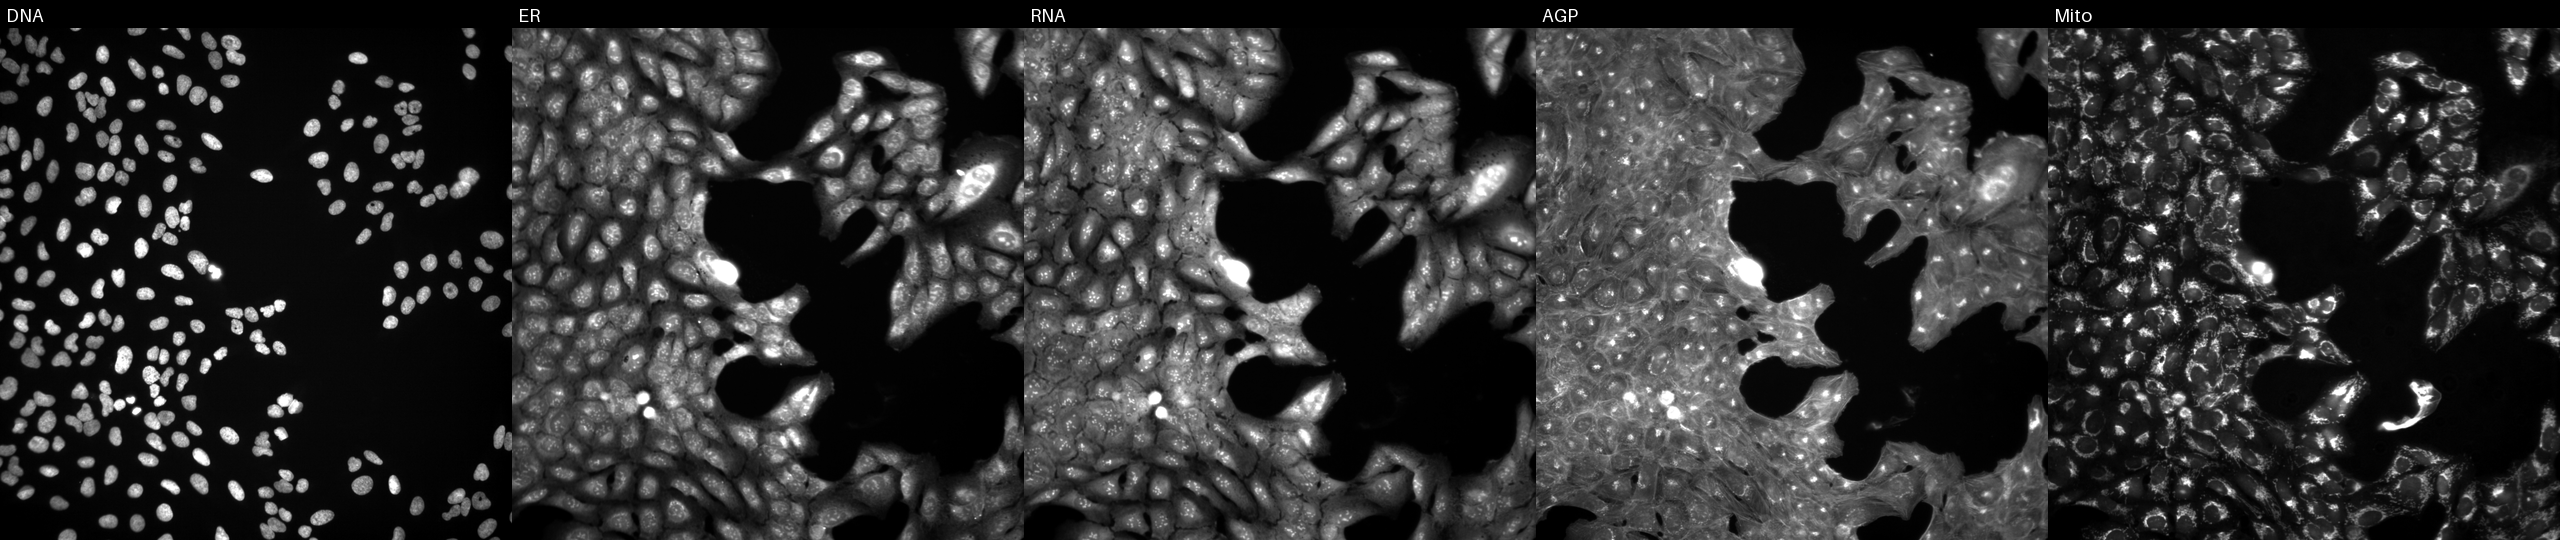
Five-channel Cell Painting image of U2OS cells exposed to a small-molecule compound [SMILES: O=C(NCc1ccc2c(c1)OCO2)c1c(Cl)cccc1Cl]. From left to right: Hoechst 33342, concanavalin A, SYTO 14, phalloidin and WGA, MitoTracker.